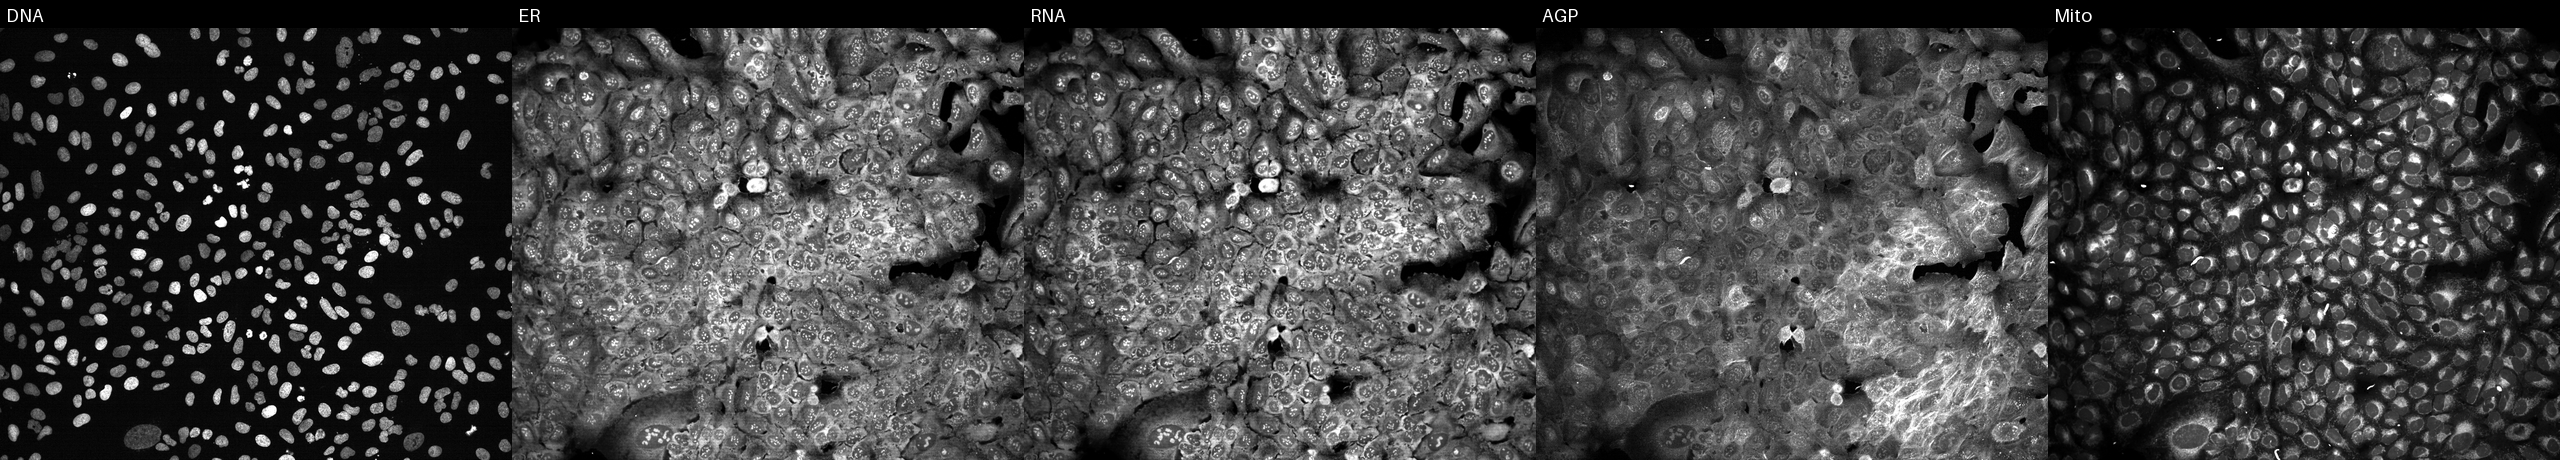
High-content fluorescence microscopy (Cell Painting). Cell line: U2OS. Perturbation: following CRISPR knockout of DNPH1 (JUMP id JCP2022_801883). Channels (left→right): Hoechst 33342, concanavalin A, SYTO 14, phalloidin and WGA, MitoTracker.